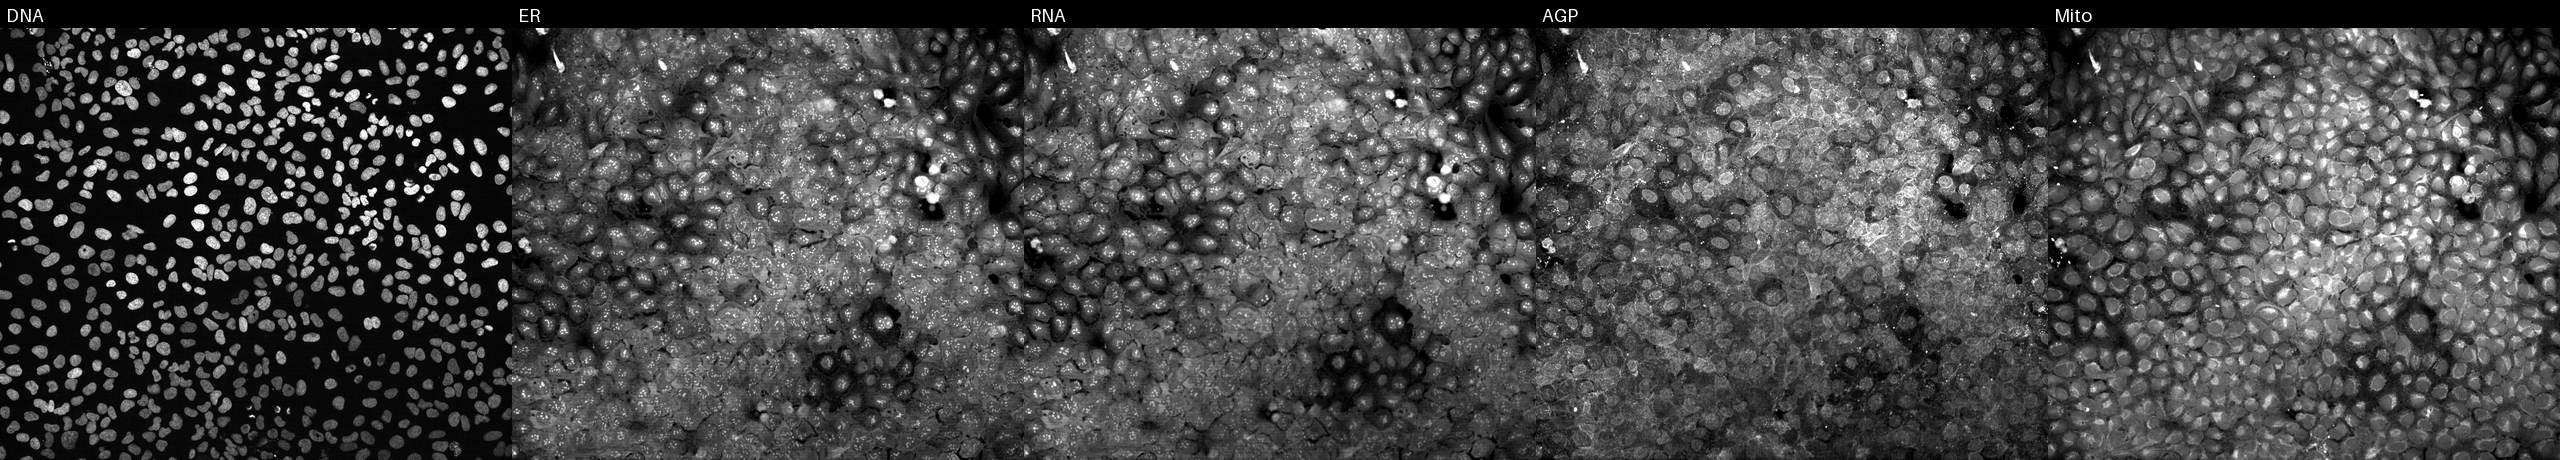
JUMP Cell Painting — CRISPR plate. U2OS cells with no CRISPR guide (negative control) (JUMP id JCP2022_800001). Channels (left→right): DNA (nuclei); ER (endoplasmic reticulum); RNA (nucleoli and cytoplasmic RNA); AGP (actin cytoskeleton, Golgi, and plasma membrane); Mito (mitochondria).